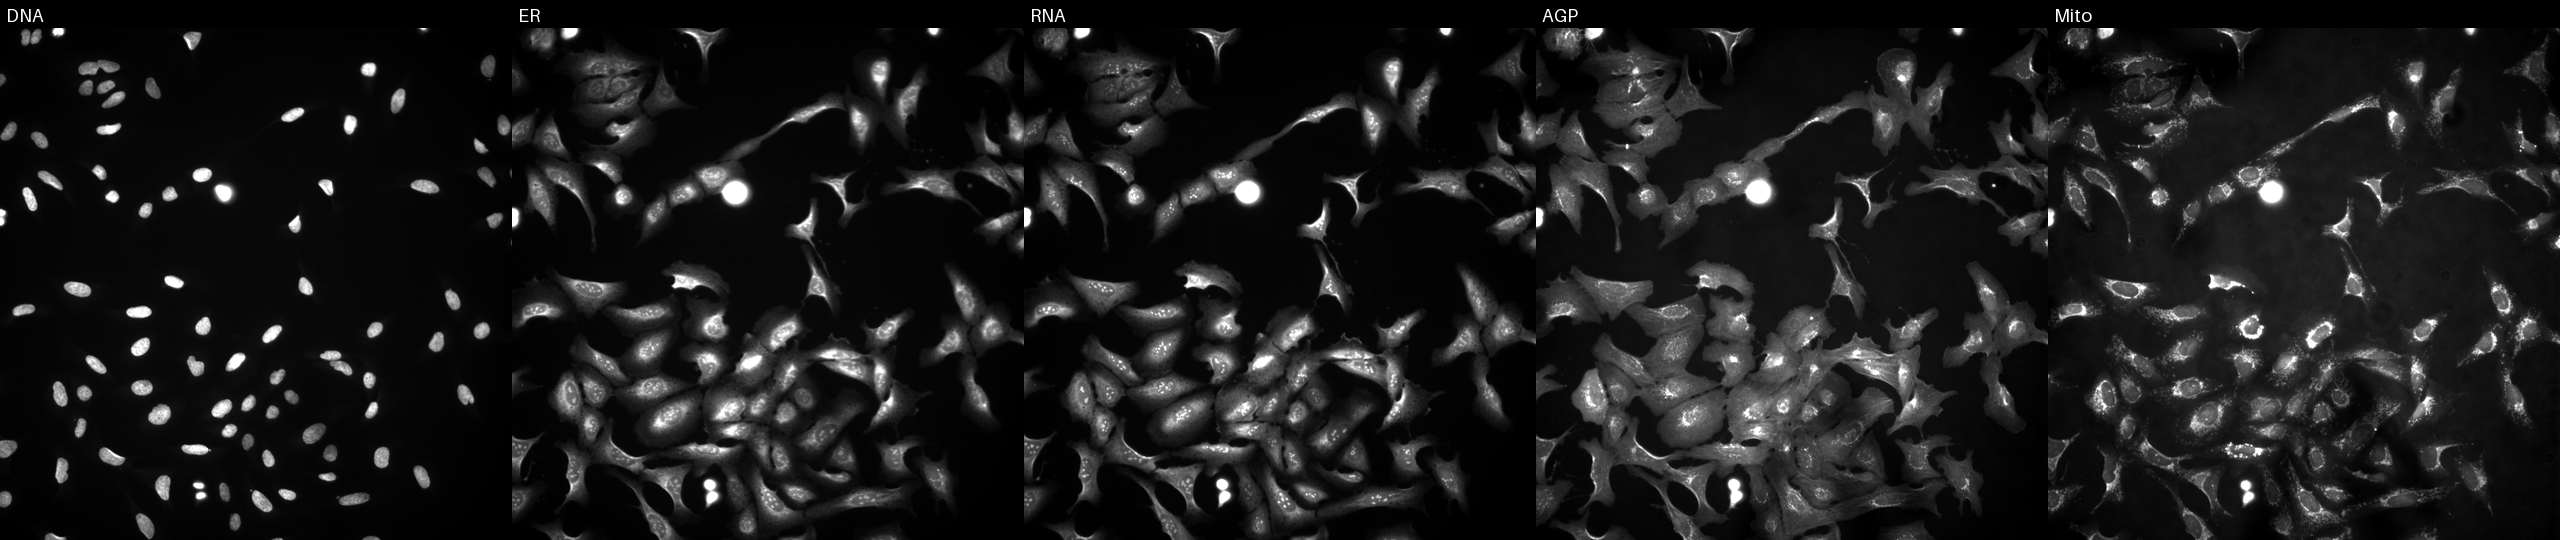
Five-channel Cell Painting image of U2OS cells with GTSF1 overexpressed (ORF) (JUMP id JCP2022_908833). Panels show, left to right, DNA (nuclei); ER (endoplasmic reticulum); RNA (nucleoli and cytoplasmic RNA); AGP (actin cytoskeleton, Golgi, and plasma membrane); Mito (mitochondria). Source 4, plate BR00121543, well F16.